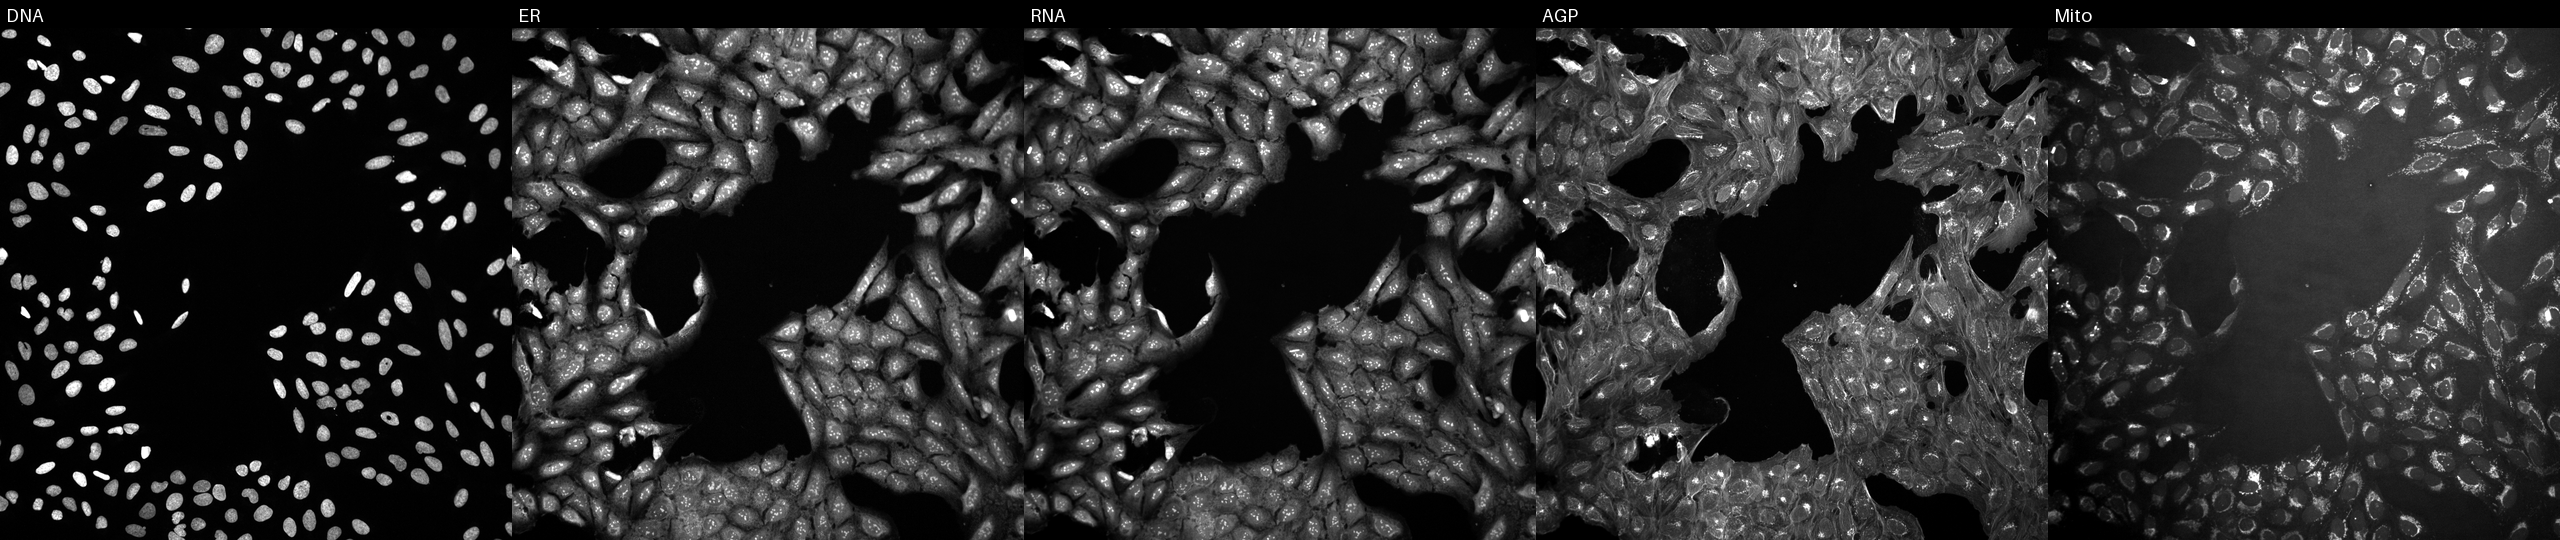
From left to right: Hoechst 33342, concanavalin A, SYTO 14, phalloidin and WGA, MitoTracker. U2OS osteosarcoma cells treated with a small-molecule compound (InChIKey PCAFKYFOKFWOST-UHFFFAOYSA-N) [SMILES: COc1ccc(-c2ccc3c(=O)n(C)c(=O)n(C)c3n2)cc1] (JUMP id JCP2022_067608). Cell Painting assay, JUMP-CP dataset. Source 10, plate Dest210531-152149, well E16.